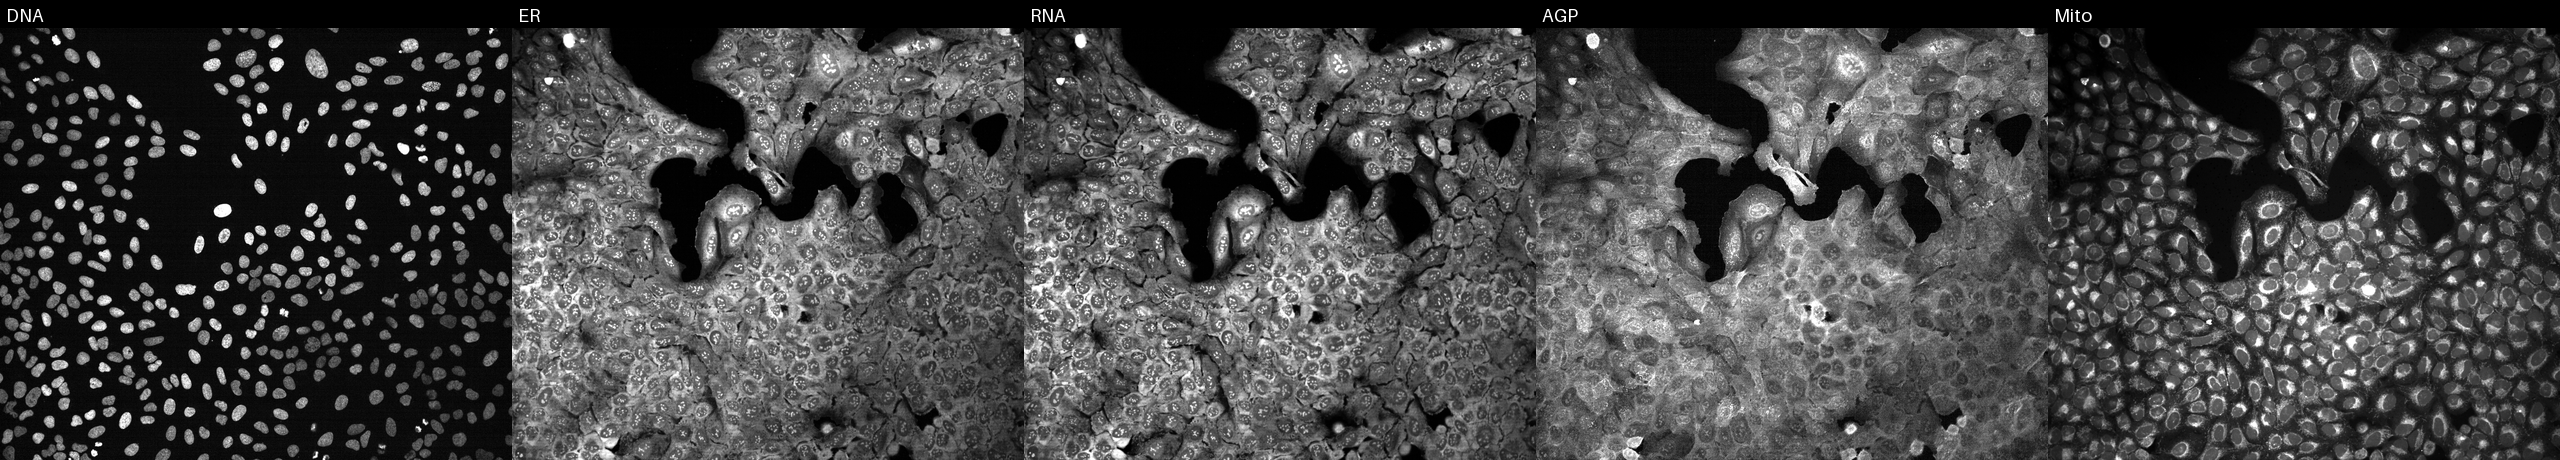
JUMP Cell Painting — CRISPR plate. U2OS cells with a non-targeting CRISPR guide (negative control) (JUMP id JCP2022_800002). The five panels, left to right, show Hoechst 33342, concanavalin A, SYTO 14, phalloidin and WGA, MitoTracker. Source 13, plate CP-CC9-R2-02, well O23.